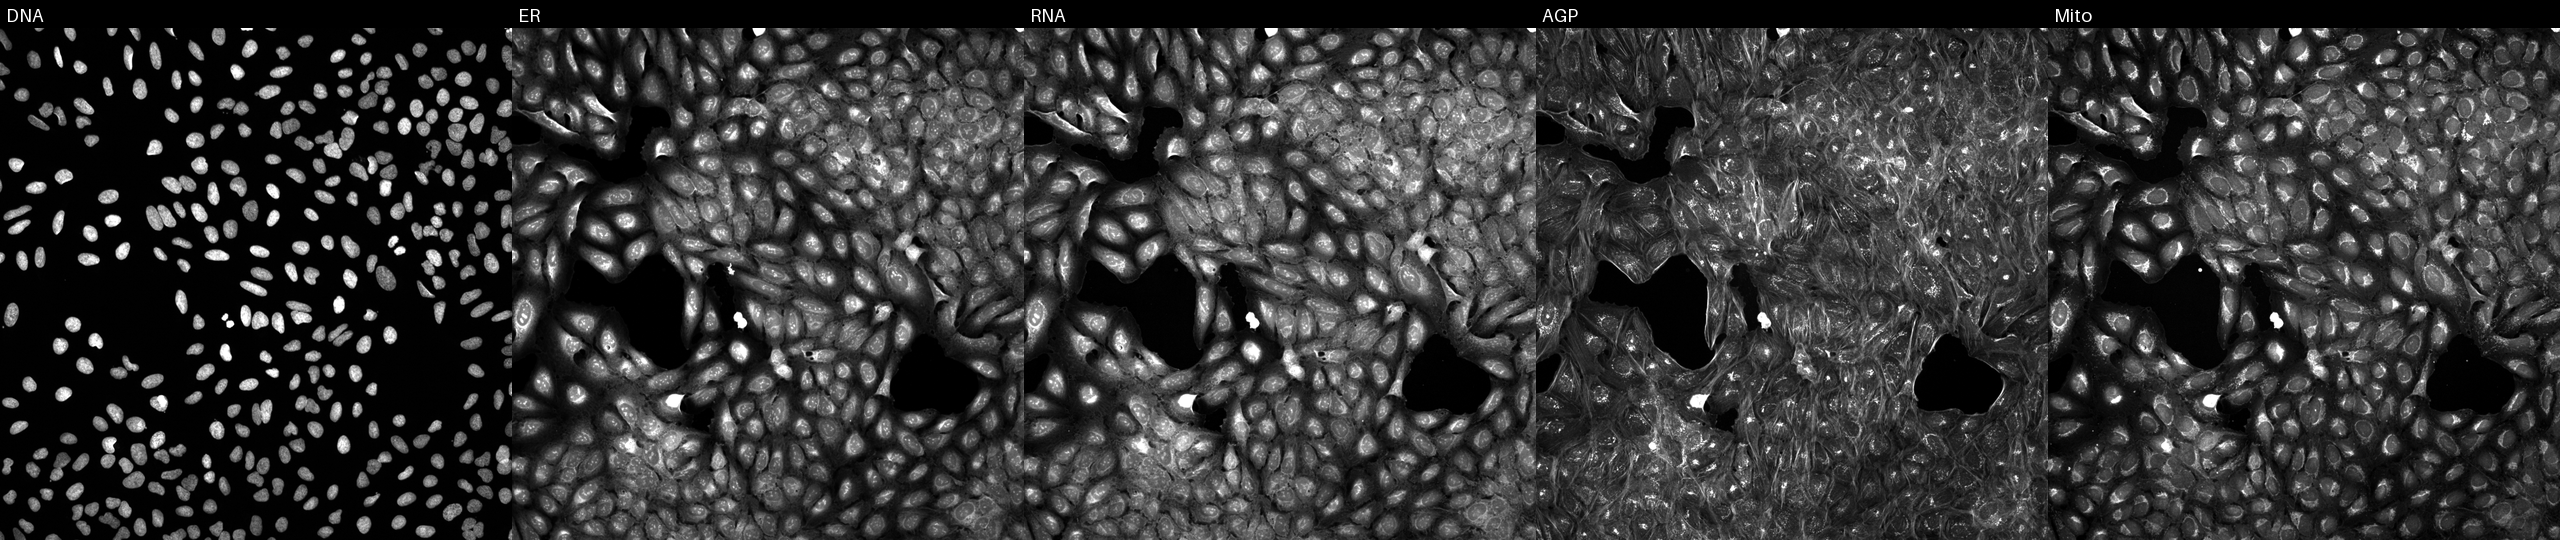
This image strip shows the five Cell Painting channels for a single field of U2OS cells treated with a small-molecule compound (InChIKey IFGJKFQXYMFARG-UHFFFAOYSA-N). Channels (left→right): DNA (nuclei); ER (endoplasmic reticulum); RNA (nucleoli and cytoplasmic RNA); AGP (actin cytoskeleton, Golgi, and plasma membrane); Mito (mitochondria). Source 5, plate APTJUM105, well D08.